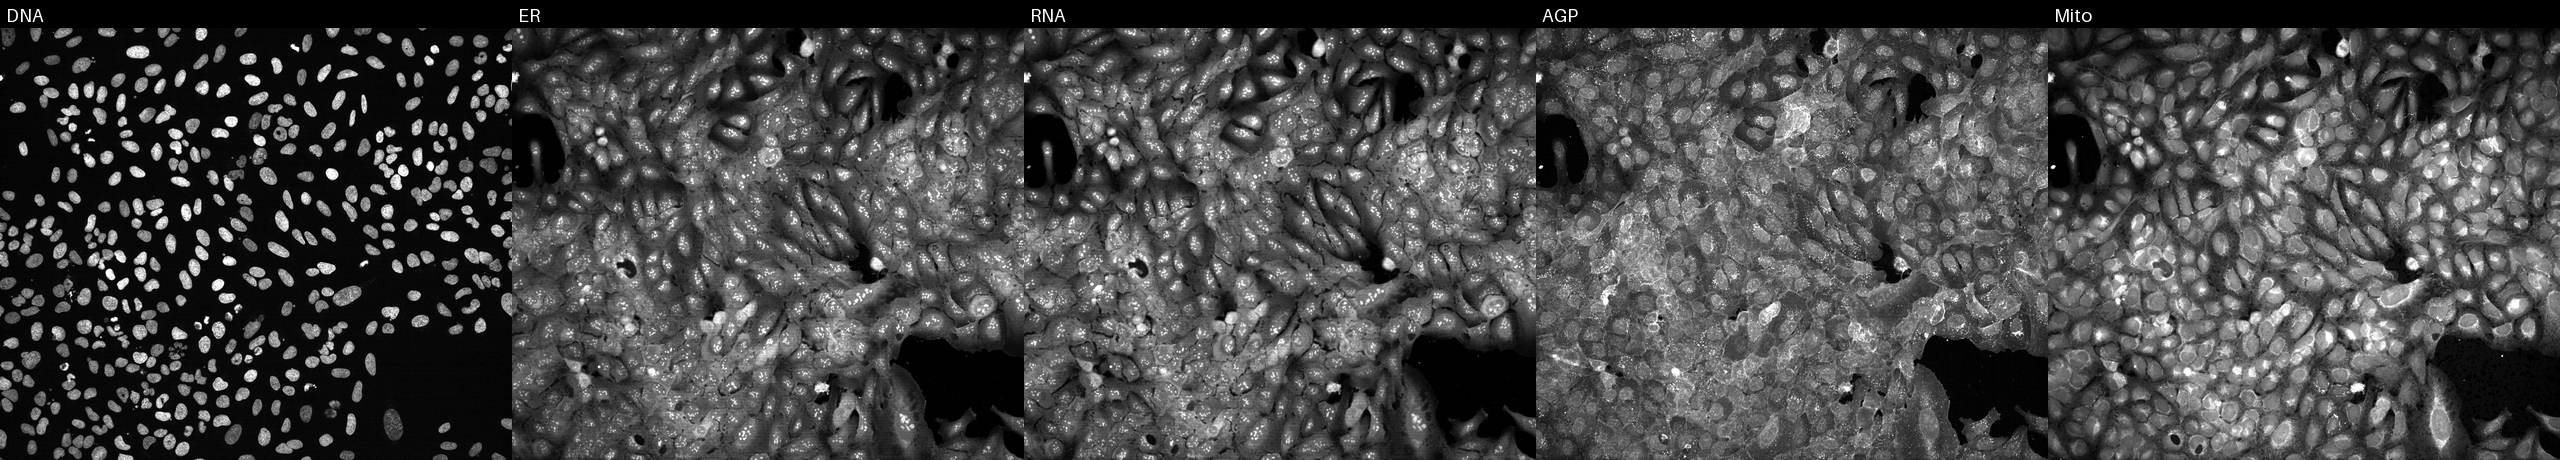
Five-channel Cell Painting image of U2OS cells with AMY2B knocked out by CRISPR (JUMP id JCP2022_800446). The five panels, left to right, show Hoechst 33342, concanavalin A, SYTO 14, phalloidin and WGA, MitoTracker.